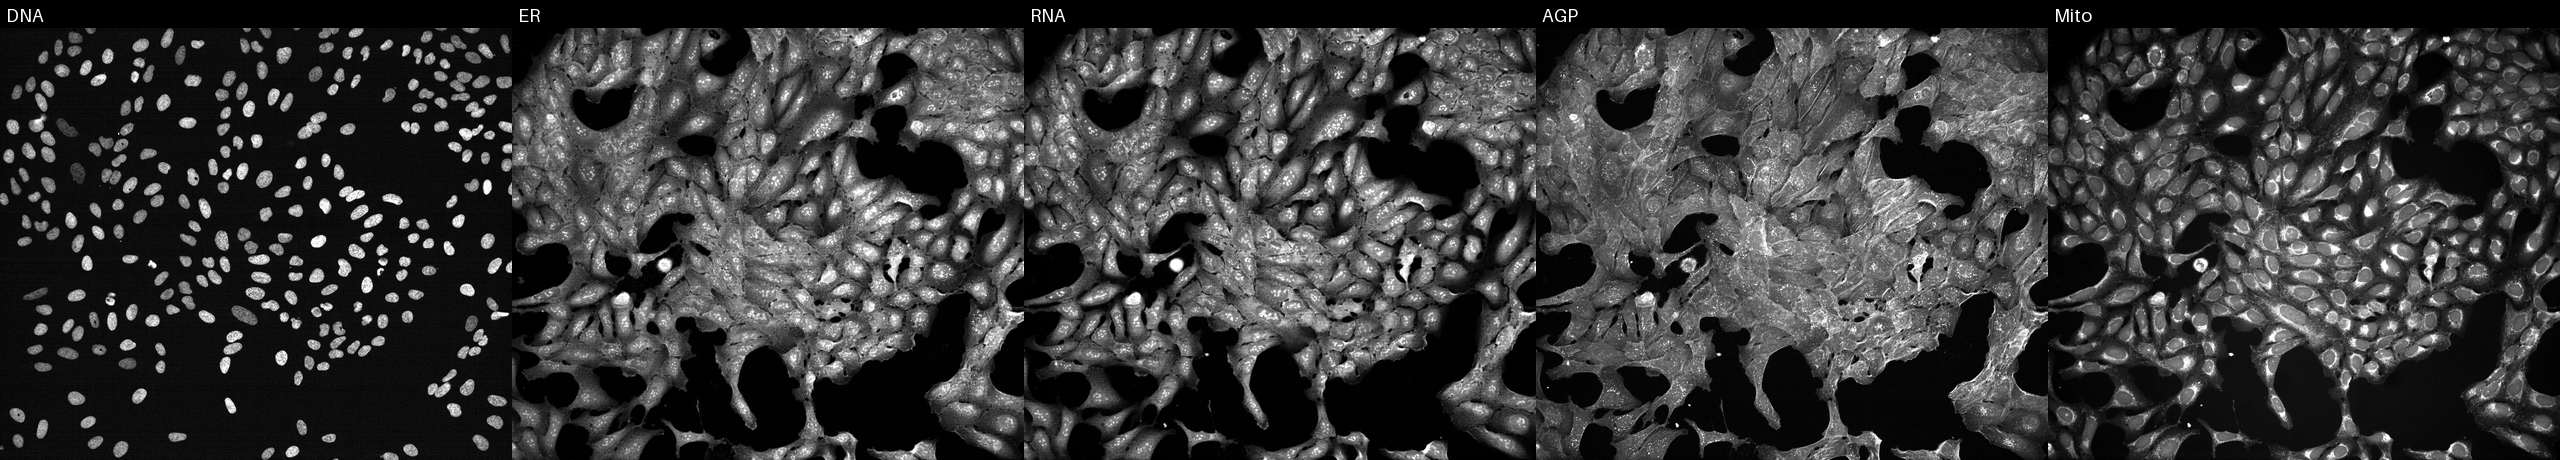
Five-channel Cell Painting image of U2OS cells exposed to a small-molecule compound (InChIKey UMUPQWIGCOZEOY-UHFFFAOYSA-N) [SMILES: CC(C)(N)C(=O)NC(COCc1ccccc1)C(=O)N1CCC2(CC1)CN(S(C)(=O)=O)c1ccccc12]. Panels show, left to right, Hoechst 33342, concanavalin A, SYTO 14, phalloidin and WGA, MitoTracker. Source 7, plate CP3-SC1-25, well D24.